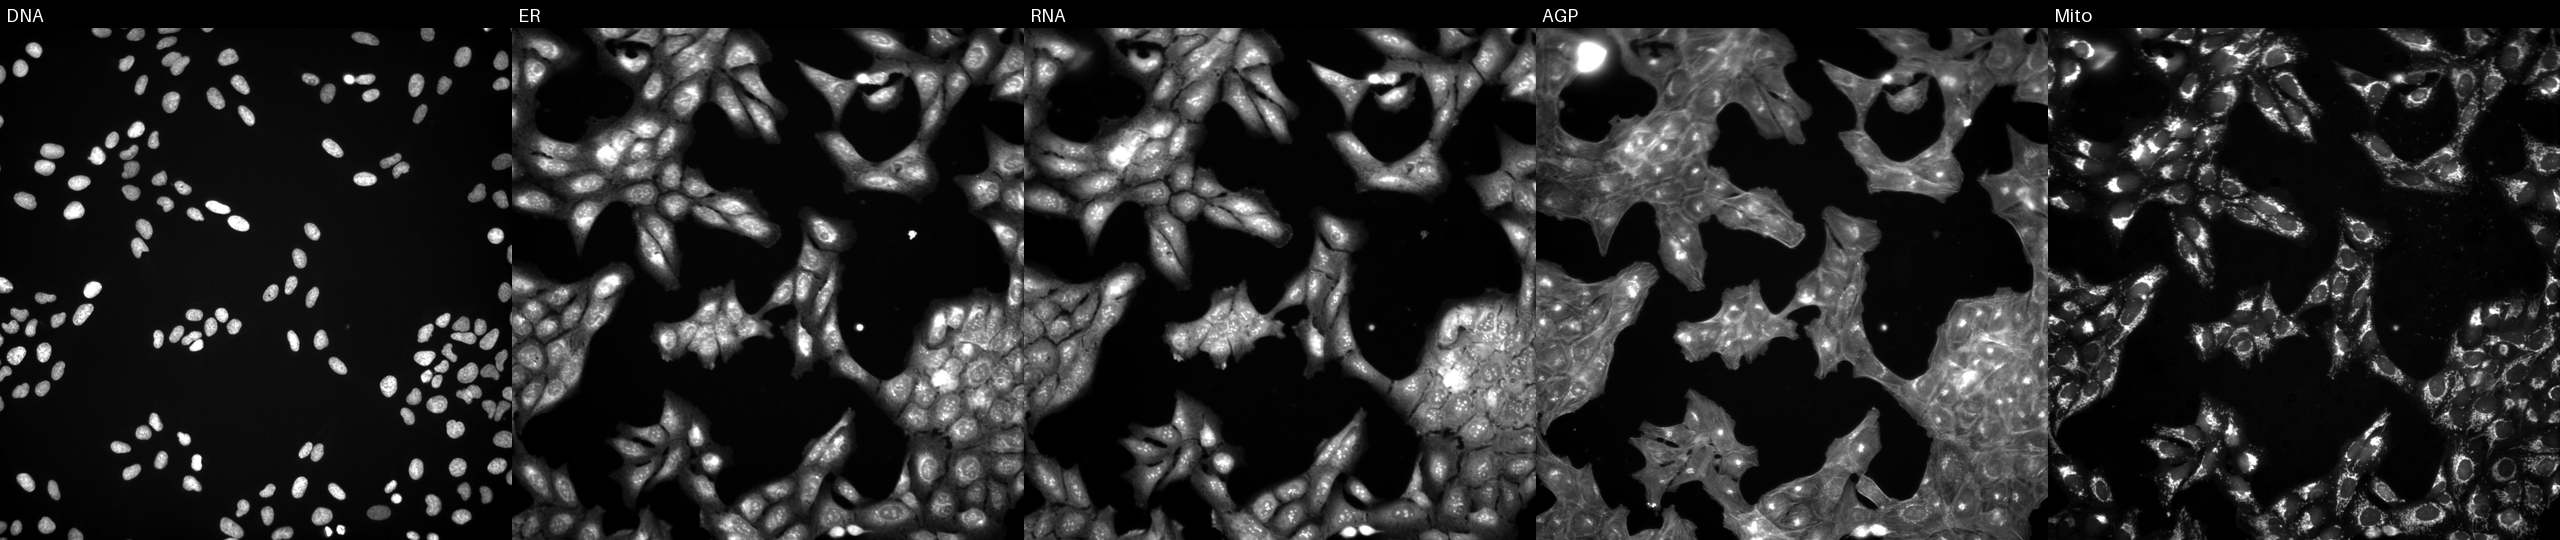
JUMP Cell Painting — TARGET2 plate. U2OS cells exposed to a small-molecule compound [SMILES: COC(=O)N(C)c1c(N)[nH]c(-c2nn(Cc3ccccc3F)c3ncccc23)nc1=N]. Channels (left→right): Hoechst 33342, concanavalin A, SYTO 14, phalloidin and WGA, MitoTracker.